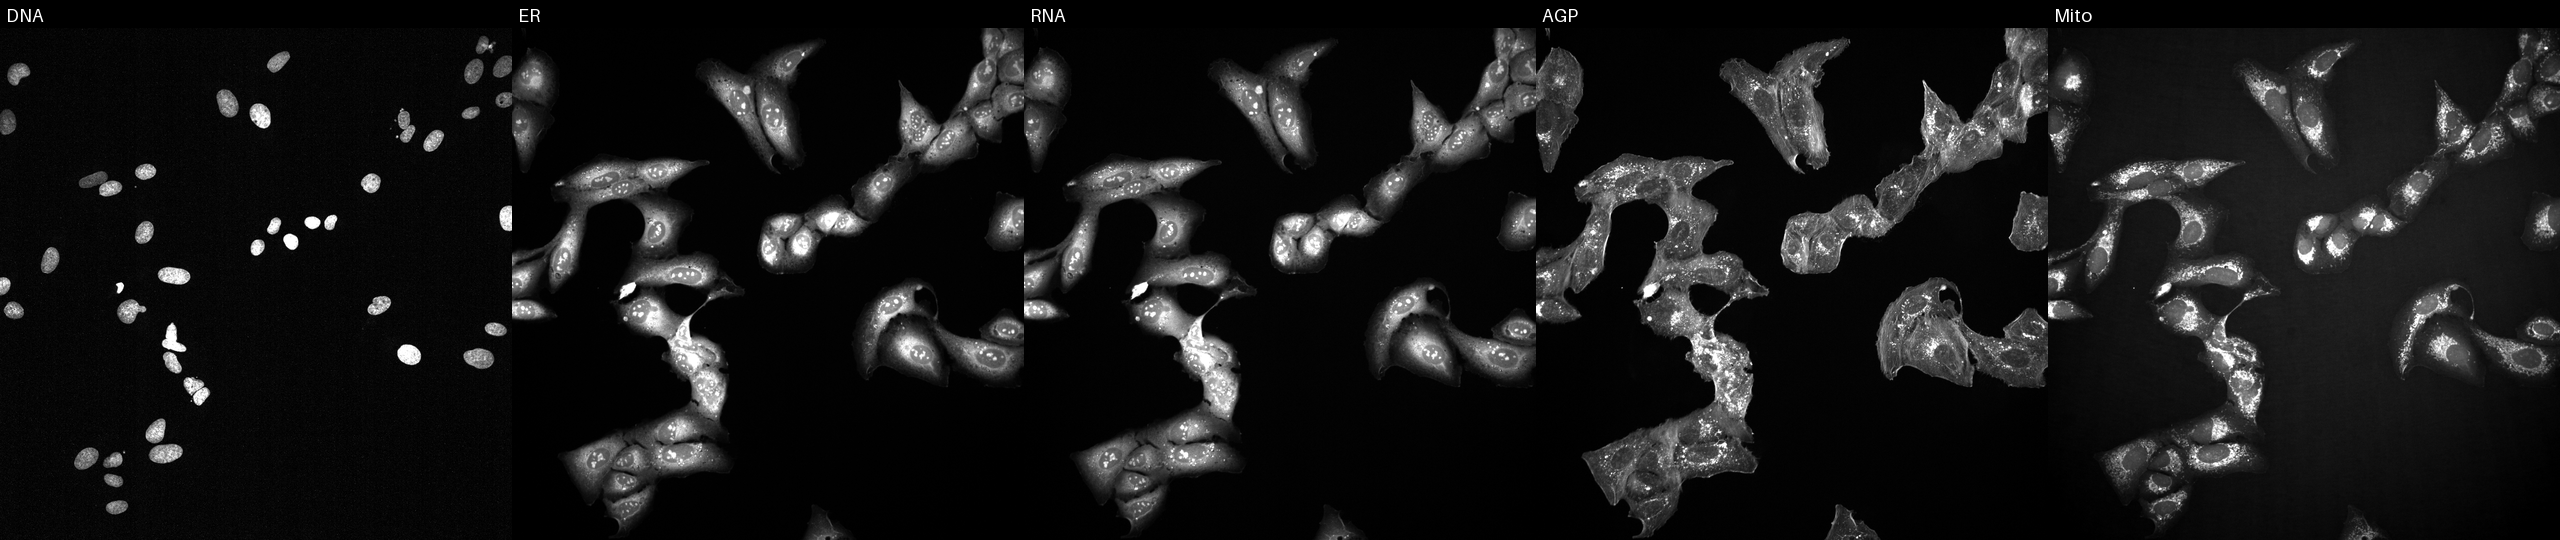
JUMP Cell Painting — TARGET2 plate. U2OS cells perturbed with a small-molecule compound (InChIKey BBDGBGOVJPEFBT-UHFFFAOYSA-N). Panels show, left to right, DNA (nuclei); ER (endoplasmic reticulum); RNA (nucleoli and cytoplasmic RNA); AGP (actin cytoskeleton, Golgi, and plasma membrane); Mito (mitochondria). Source 2, plate 1053600674, well I01.